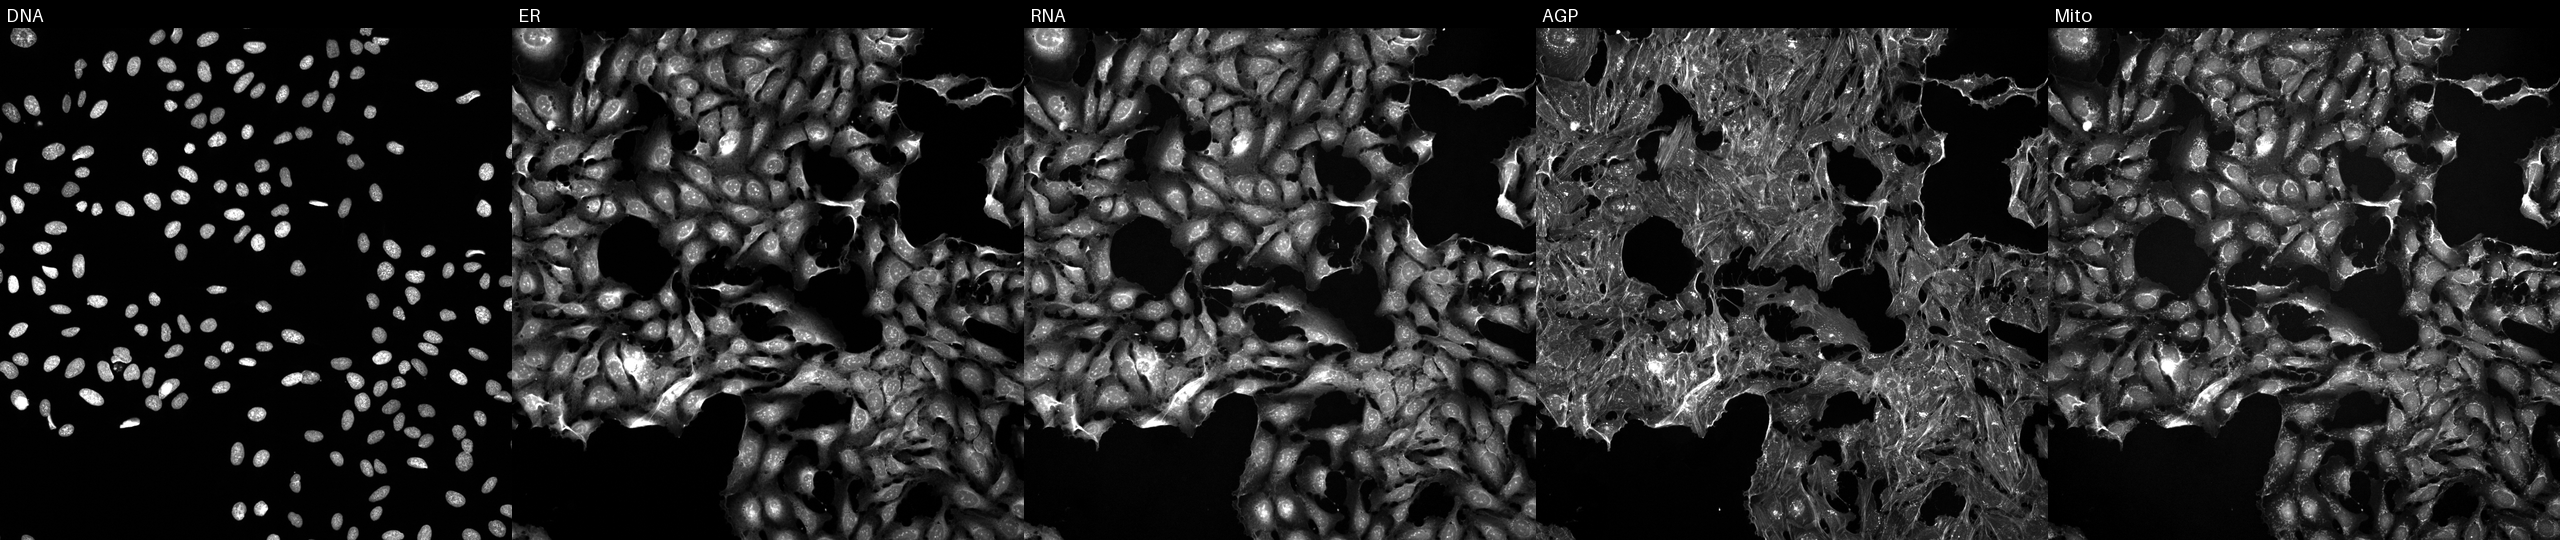
JUMP Cell Painting — TARGET2 plate. U2OS cells treated with FK-866 (positive-control compound). Channels (left→right): Hoechst 33342, concanavalin A, SYTO 14, phalloidin and WGA, MitoTracker.